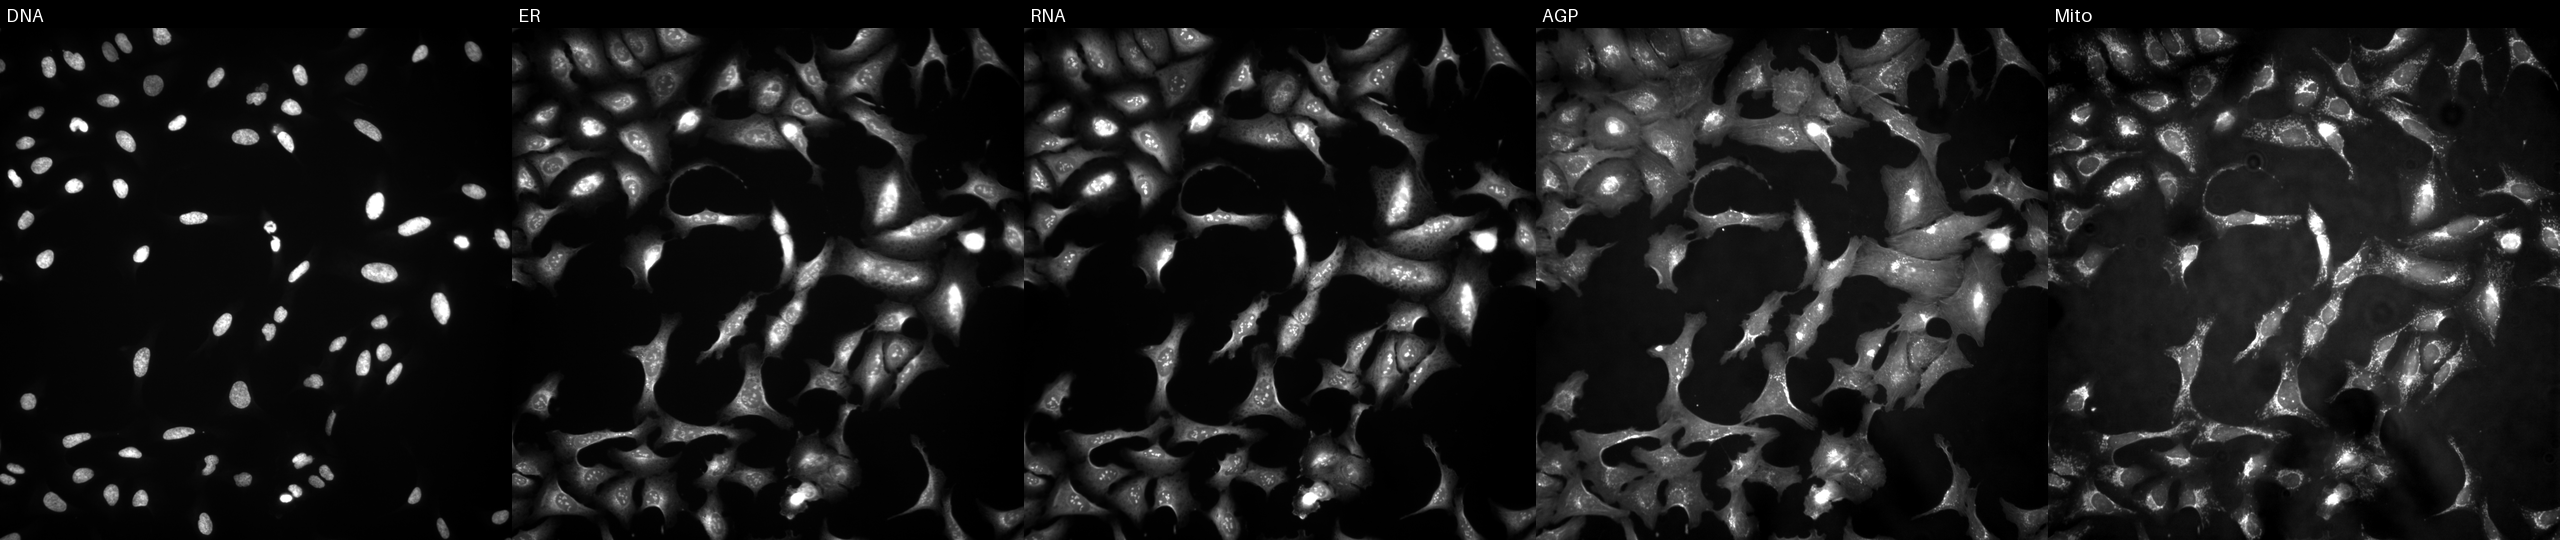
JUMP Cell Painting — ORF plate. U2OS cells transduced with an ORF construct for SAMD4A. Channels (left→right): Hoechst 33342, concanavalin A, SYTO 14, phalloidin and WGA, MitoTracker.